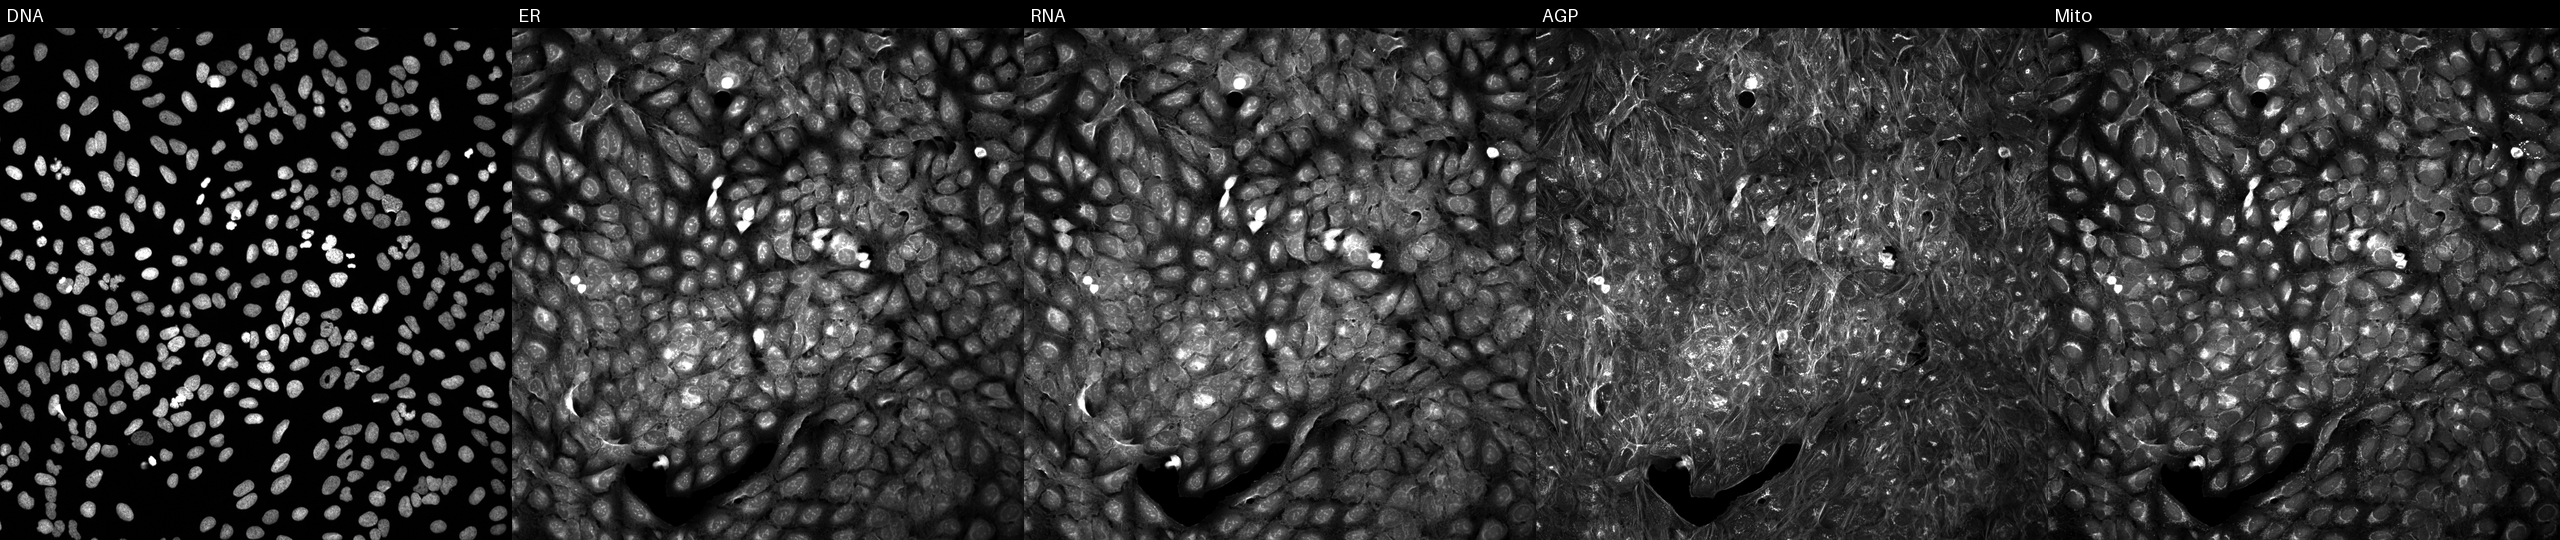
U2OS cells, Cell Painting assay, treated with a small-molecule compound (InChIKey LAYRPMNCPUTEIT-UHFFFAOYSA-N). Channels (left→right): DNA, ER, RNA, AGP, and Mito. Each panel is percentile-stretched 16-bit fluorescence. Source 5, plate APTJUM105, well I22.